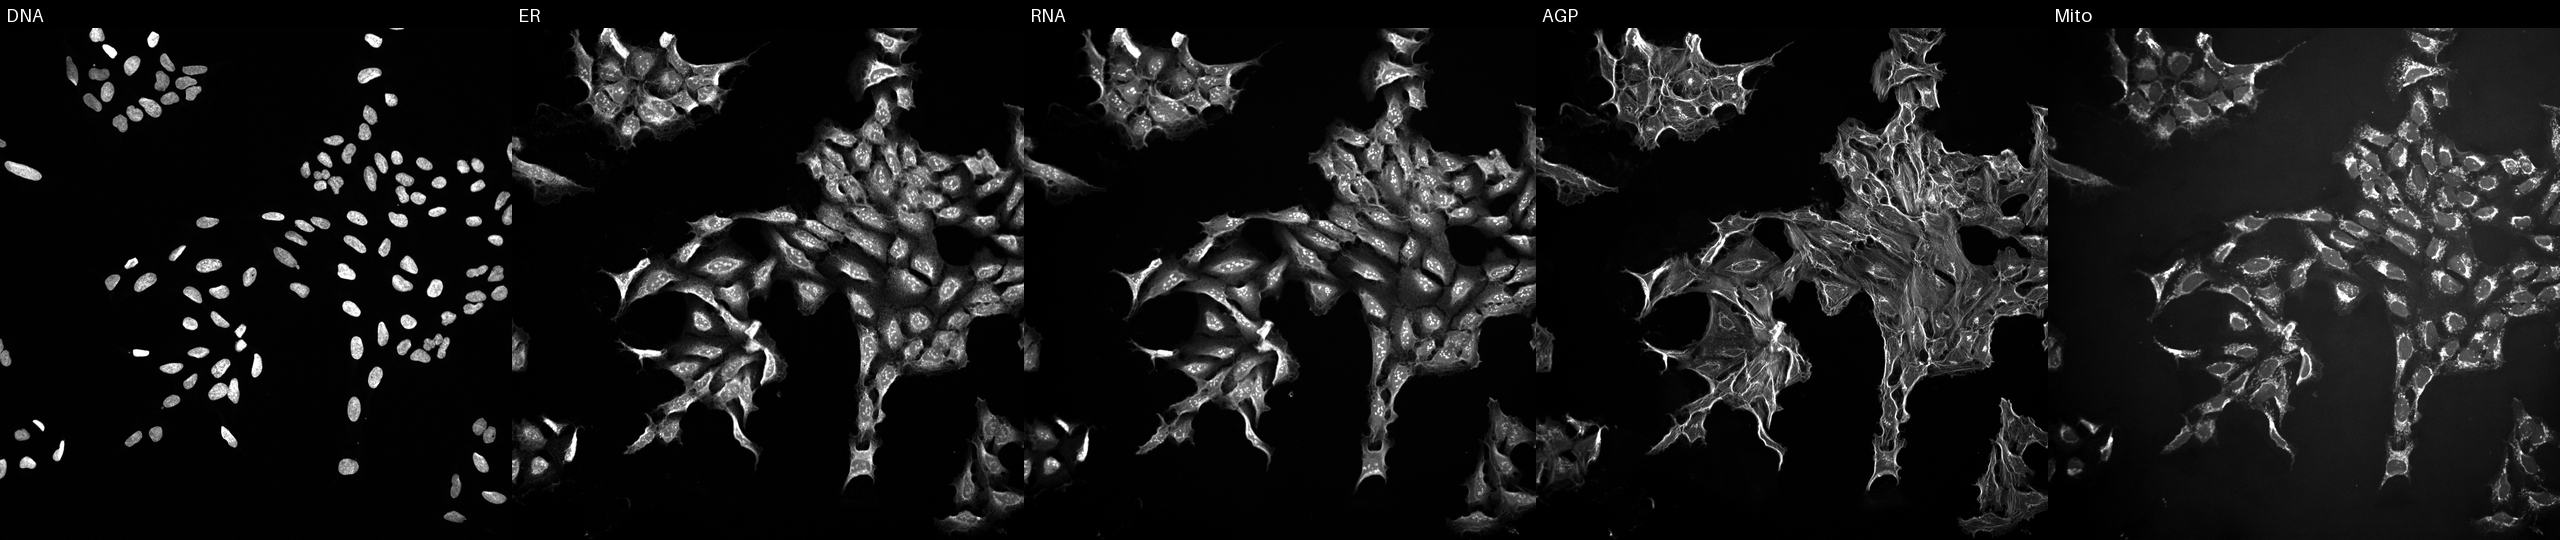
JUMP Cell Painting — TARGET2 plate. U2OS cells exposed to a small-molecule compound. Channels (left→right): DNA, ER, RNA, AGP, and Mito. Source 10, plate Dest210726-160150, well L14.